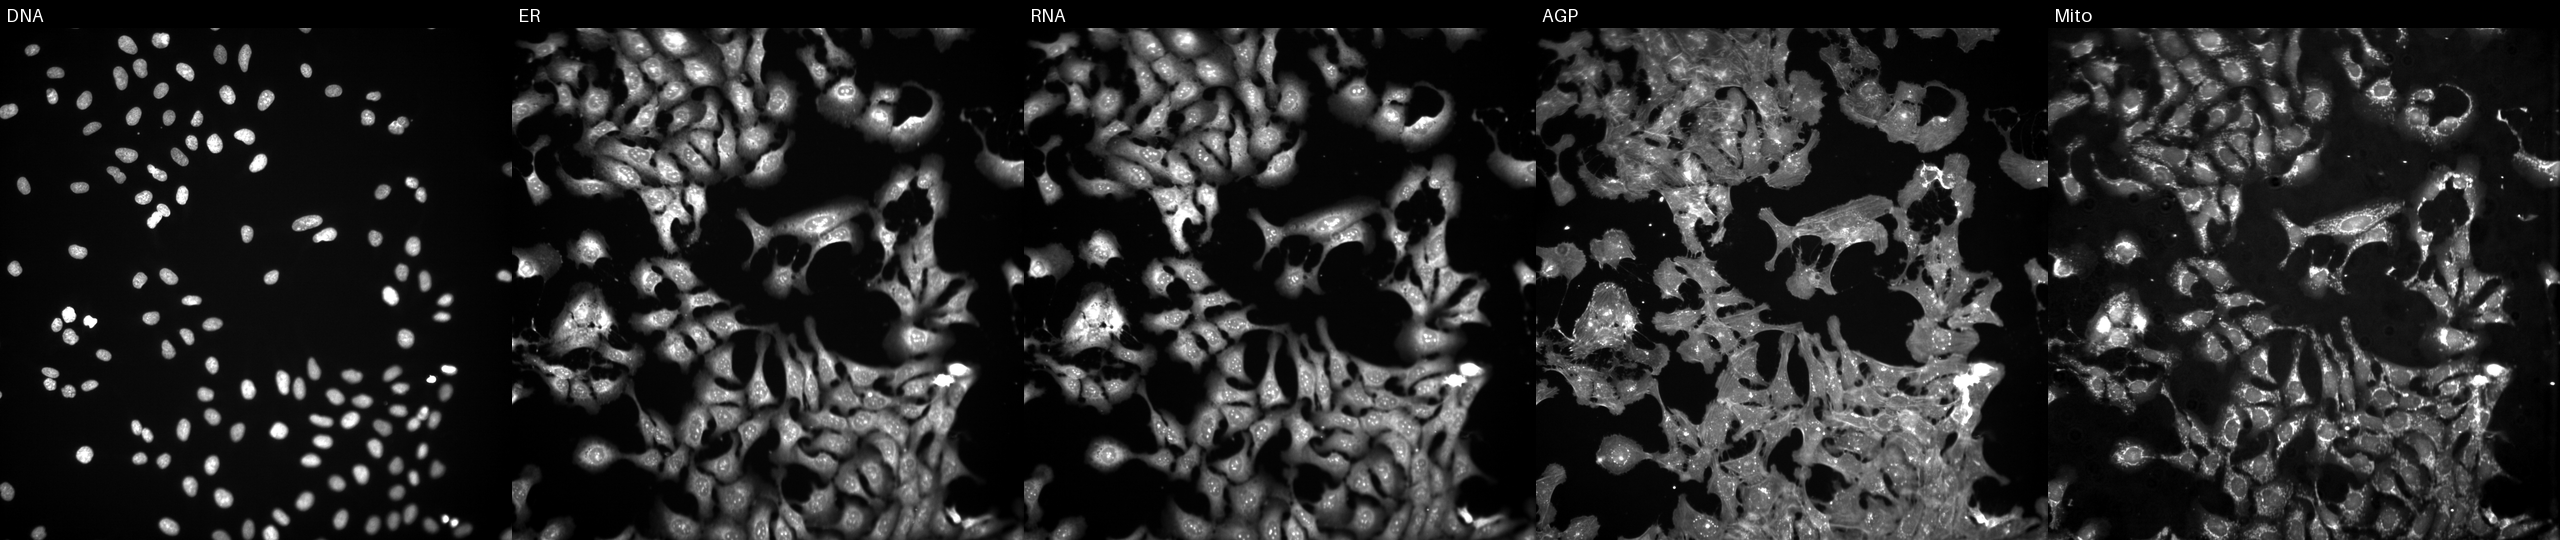
U2OS cells, Cell Painting assay, exposed to the positive-control compound FK-866. The five panels, left to right, show DNA (nuclei); ER (endoplasmic reticulum); RNA (nucleoli and cytoplasmic RNA); AGP (actin cytoskeleton, Golgi, and plasma membrane); Mito (mitochondria). Each panel is percentile-stretched 16-bit fluorescence.